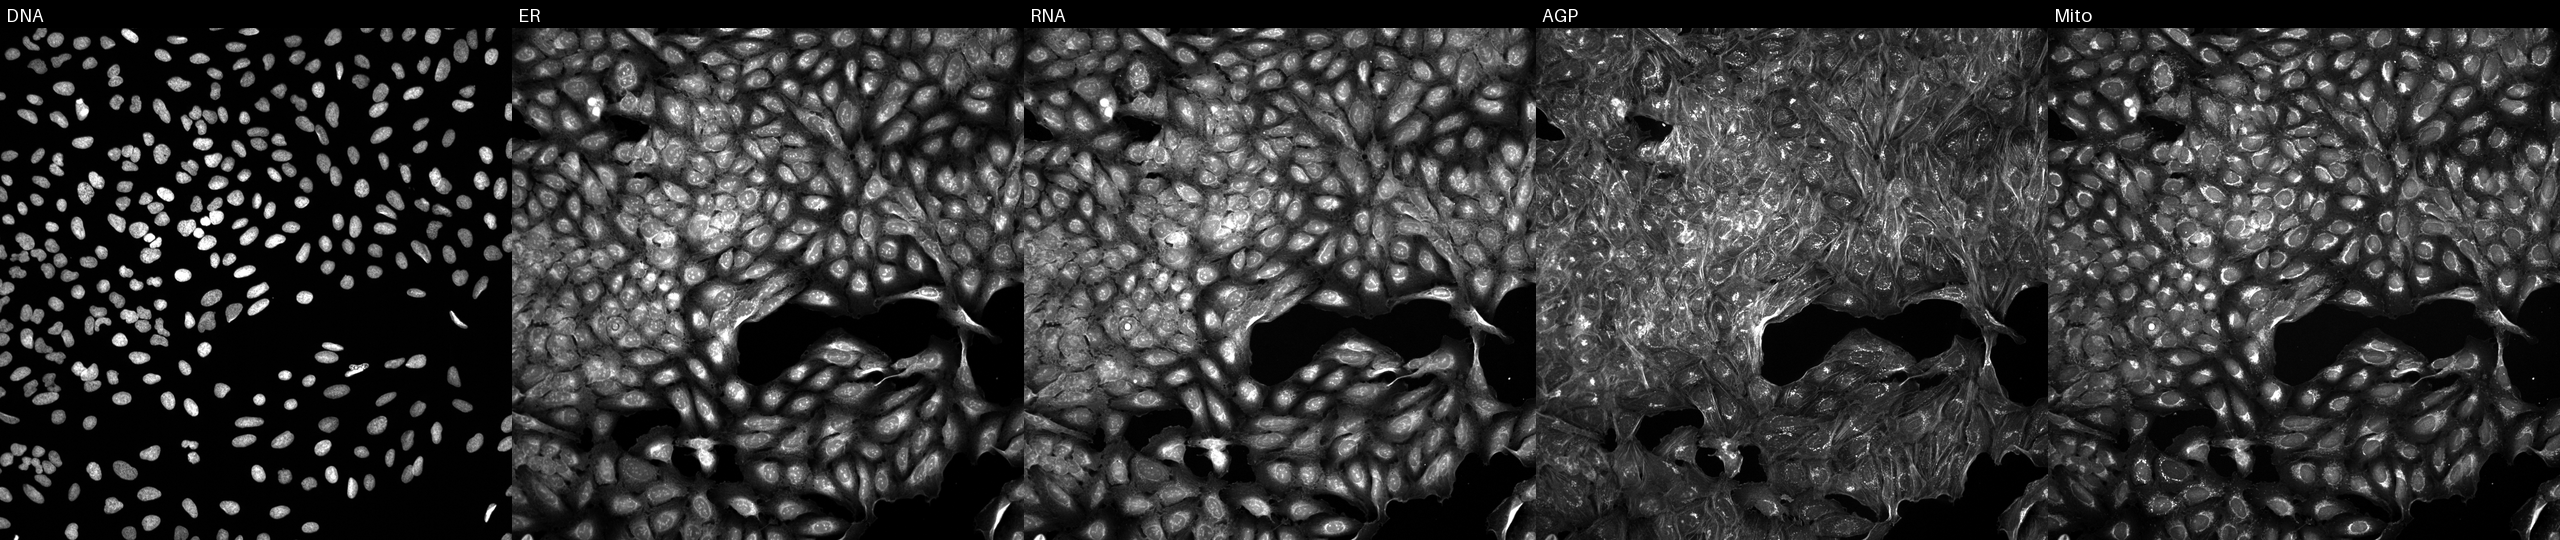
This image strip shows the five Cell Painting channels for a single field of U2OS cells treated with a small-molecule compound (InChIKey FYULIPLNXLMPPW-UHFFFAOYSA-N) (JUMP id JCP2022_023873). Panels show, left to right, DNA (nuclei); ER (endoplasmic reticulum); RNA (nucleoli and cytoplasmic RNA); AGP (actin cytoskeleton, Golgi, and plasma membrane); Mito (mitochondria).